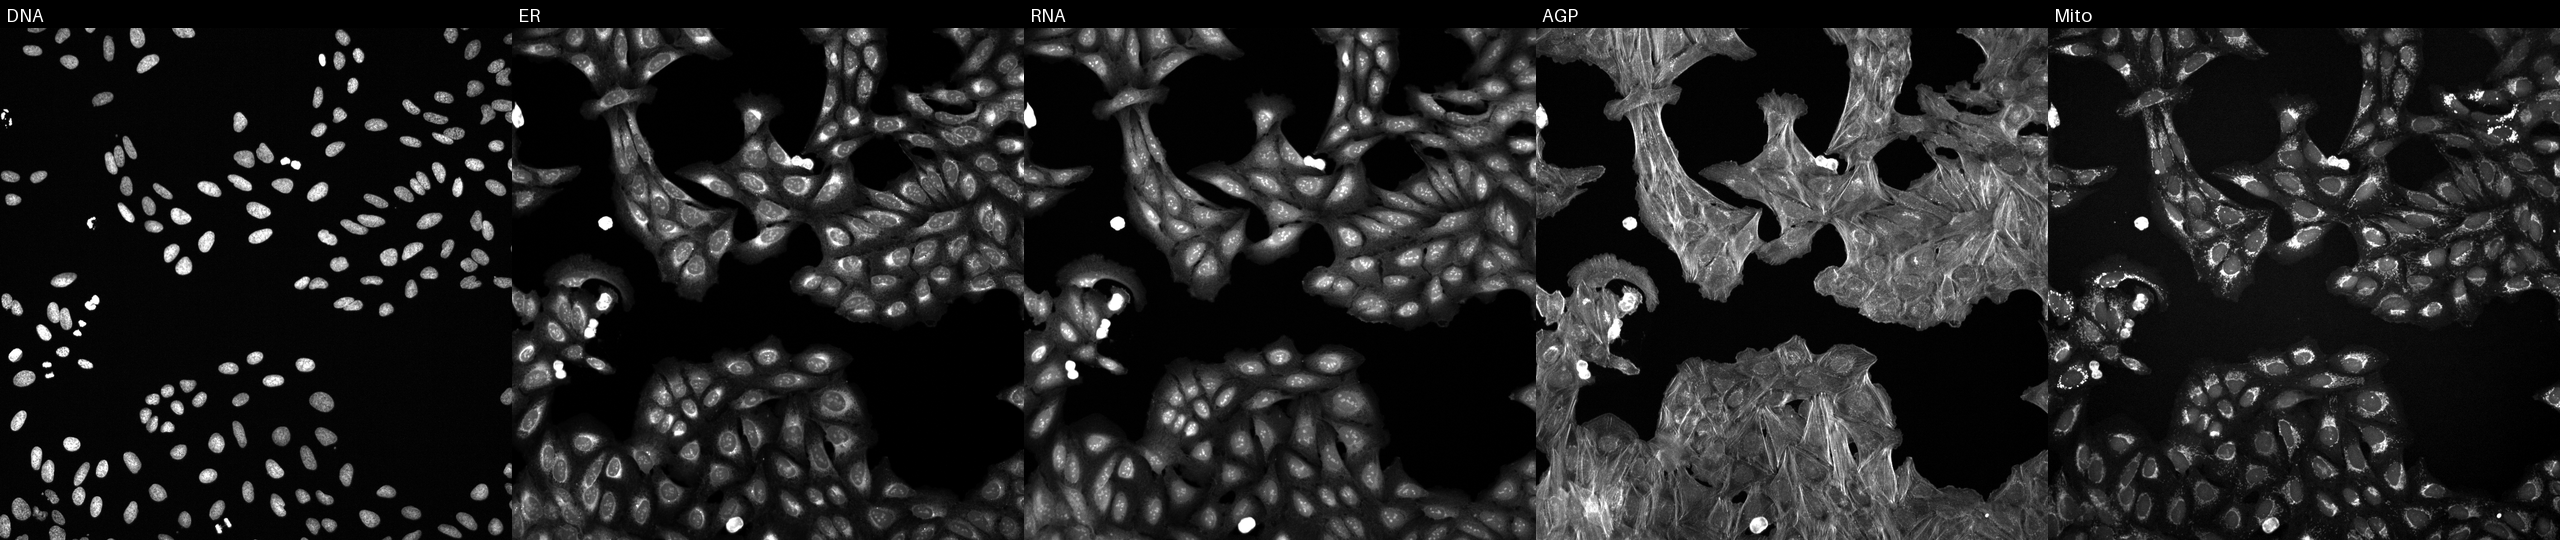
U2OS cells, Cell Painting assay, treated with a small-molecule compound (InChIKey OQSKXUOWBVQGTR-UHFFFAOYSA-N). The five panels, left to right, show Hoechst 33342, concanavalin A, SYTO 14, phalloidin and WGA, MitoTracker. Each panel is percentile-stretched 16-bit fluorescence.